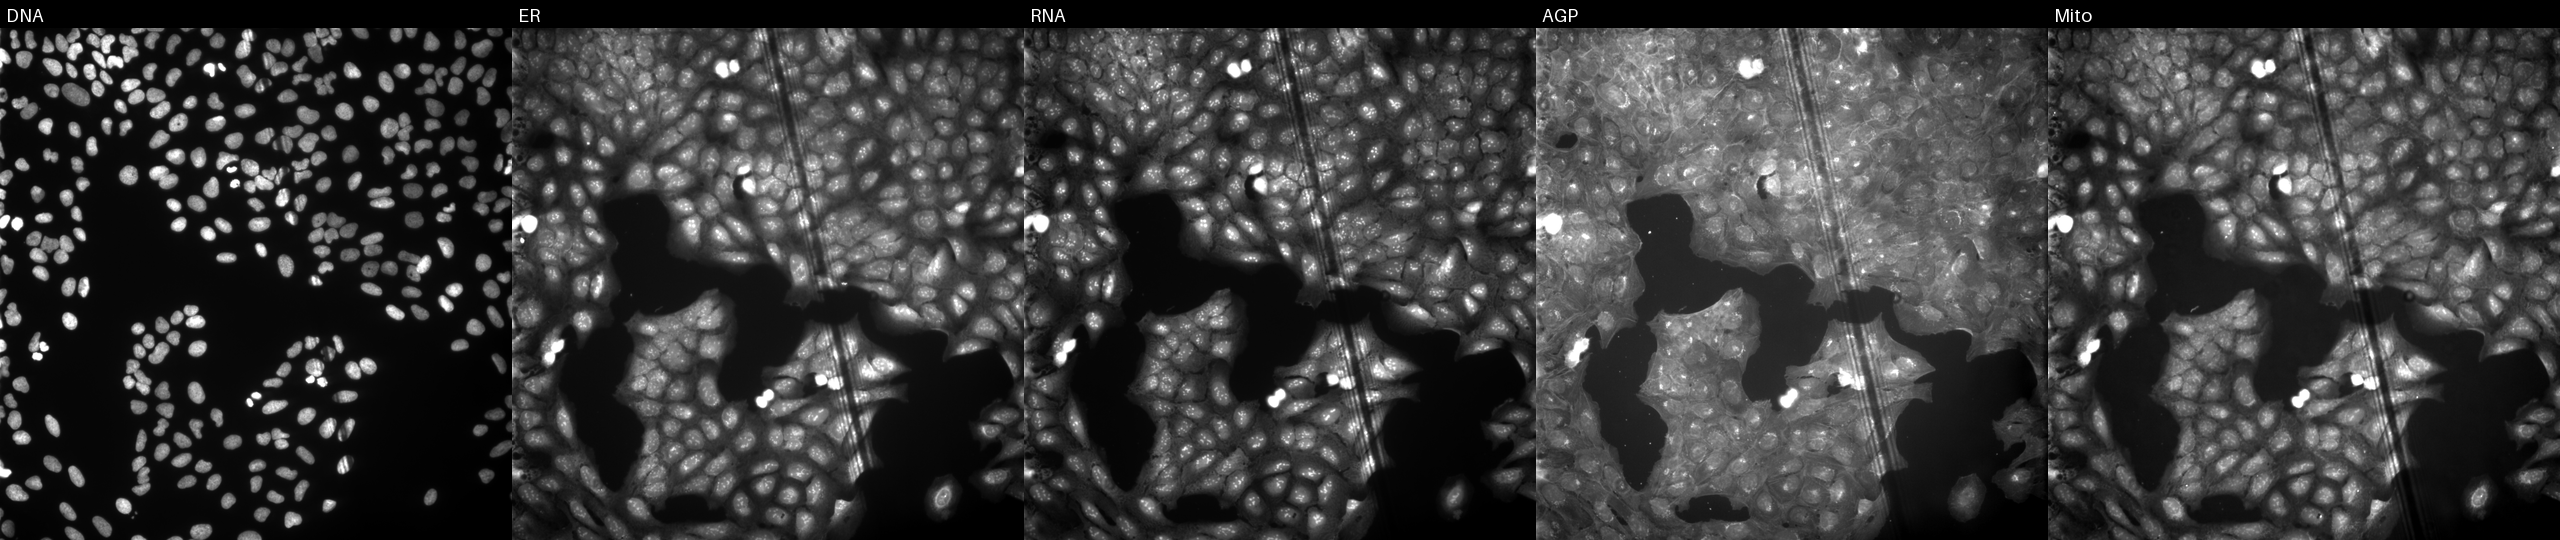
U2OS cells, Cell Painting assay, treated with DMSO vehicle only (negative control) (JUMP id JCP2022_033924). Panels show, left to right, DNA (nuclei); ER (endoplasmic reticulum); RNA (nucleoli and cytoplasmic RNA); AGP (actin cytoskeleton, Golgi, and plasma membrane); Mito (mitochondria). Each panel is percentile-stretched 16-bit fluorescence.